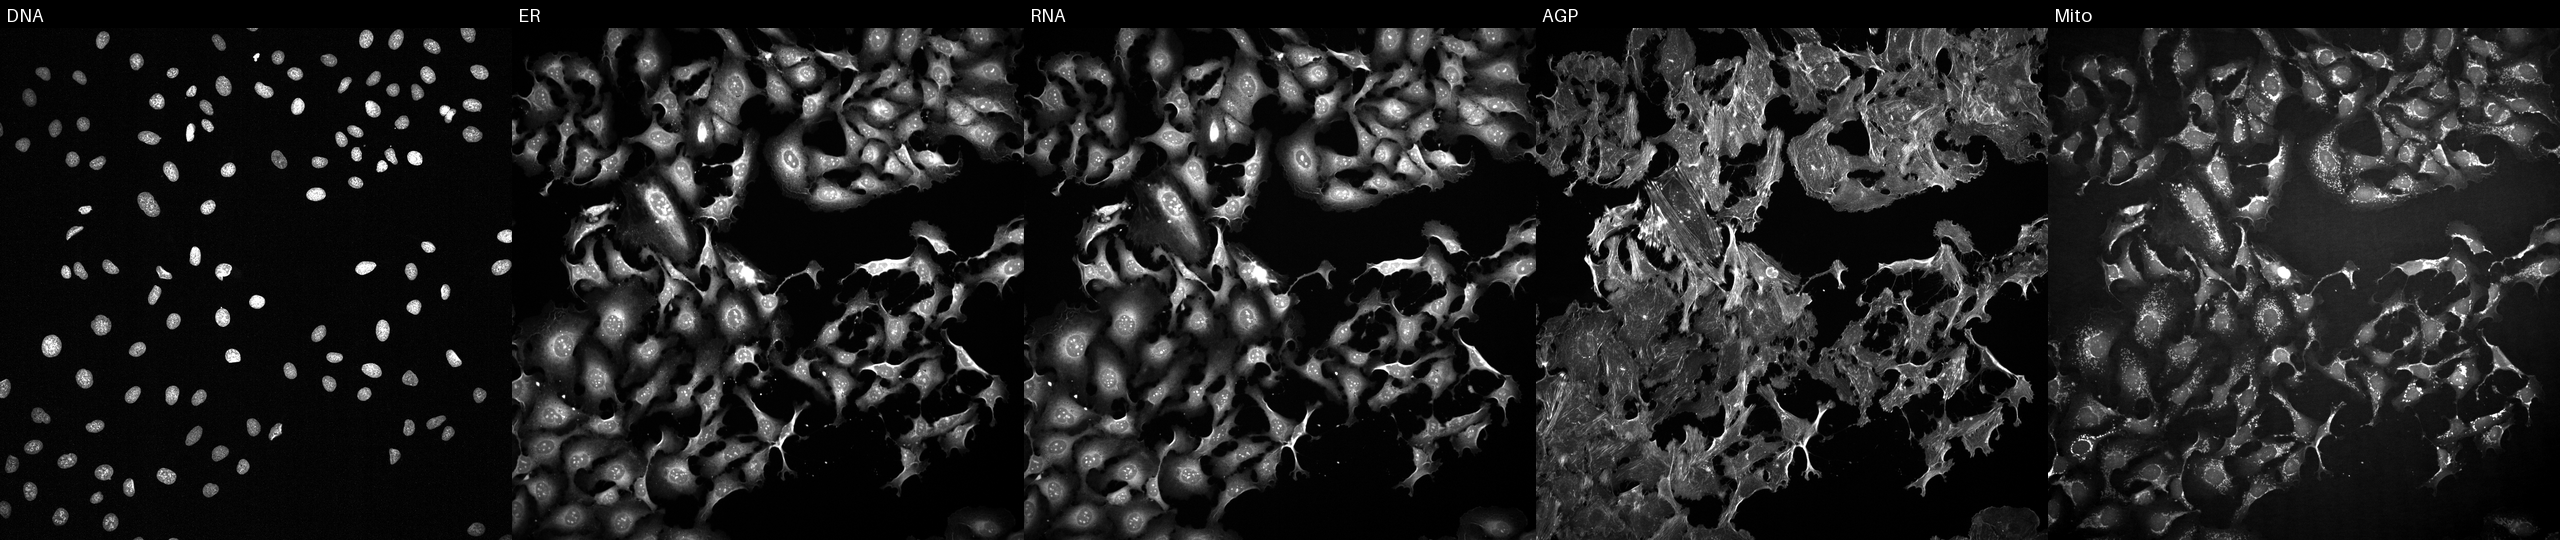
This image strip shows the five Cell Painting channels for a single field of U2OS cells treated with FK-866 (positive-control compound). From left to right: DNA, ER, RNA, AGP, and Mito.